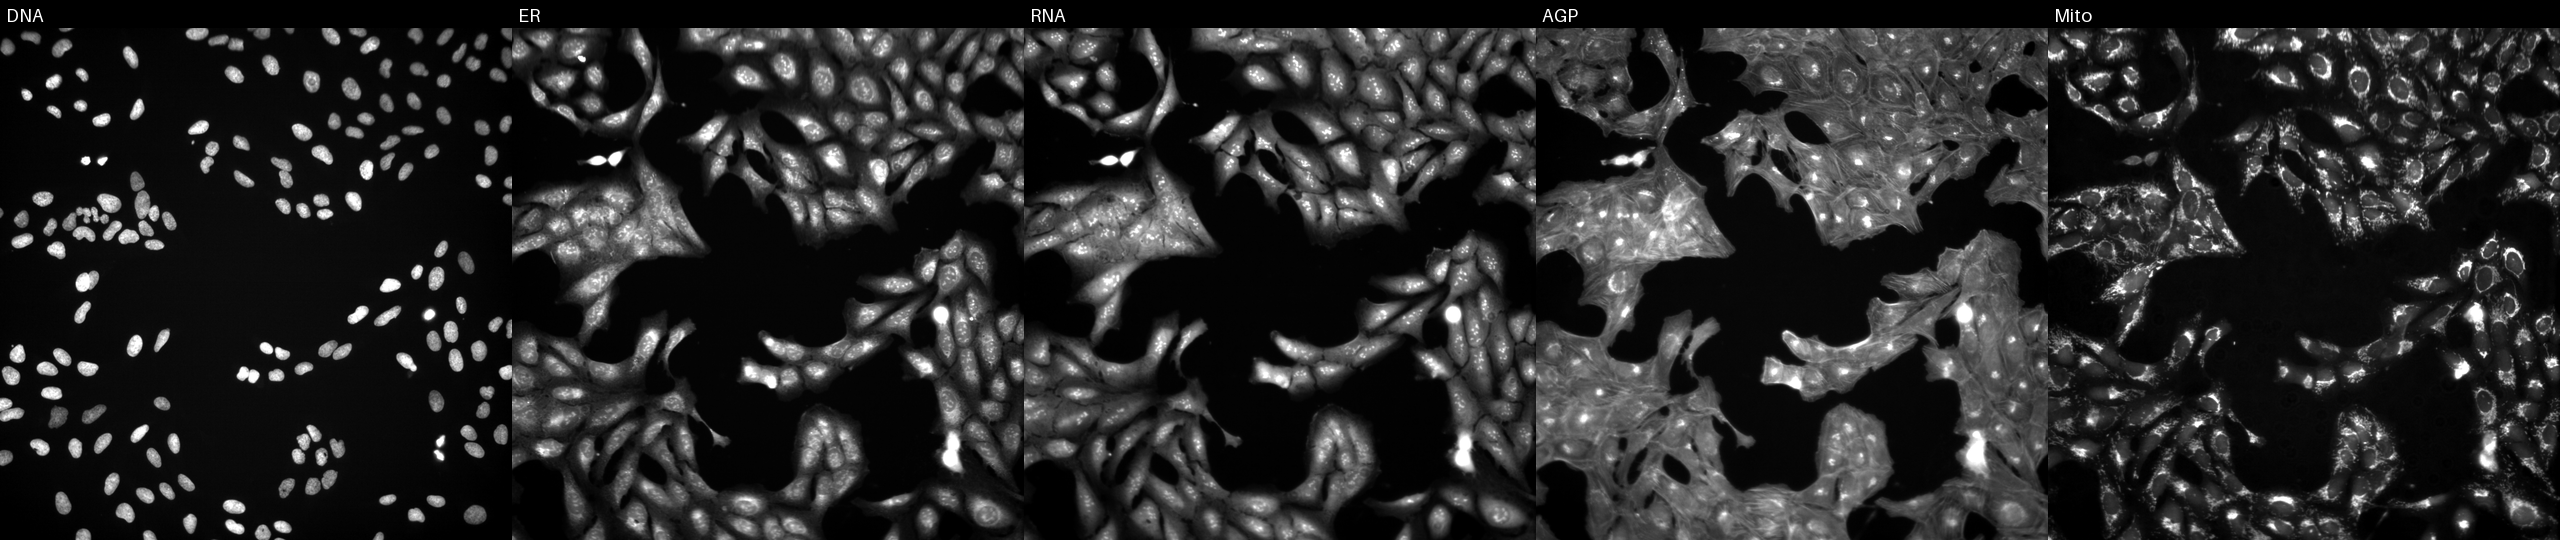
This image strip shows the five Cell Painting channels for a single field of U2OS cells exposed to the positive-control compound quinidine. From left to right: Hoechst 33342, concanavalin A, SYTO 14, phalloidin and WGA, MitoTracker.